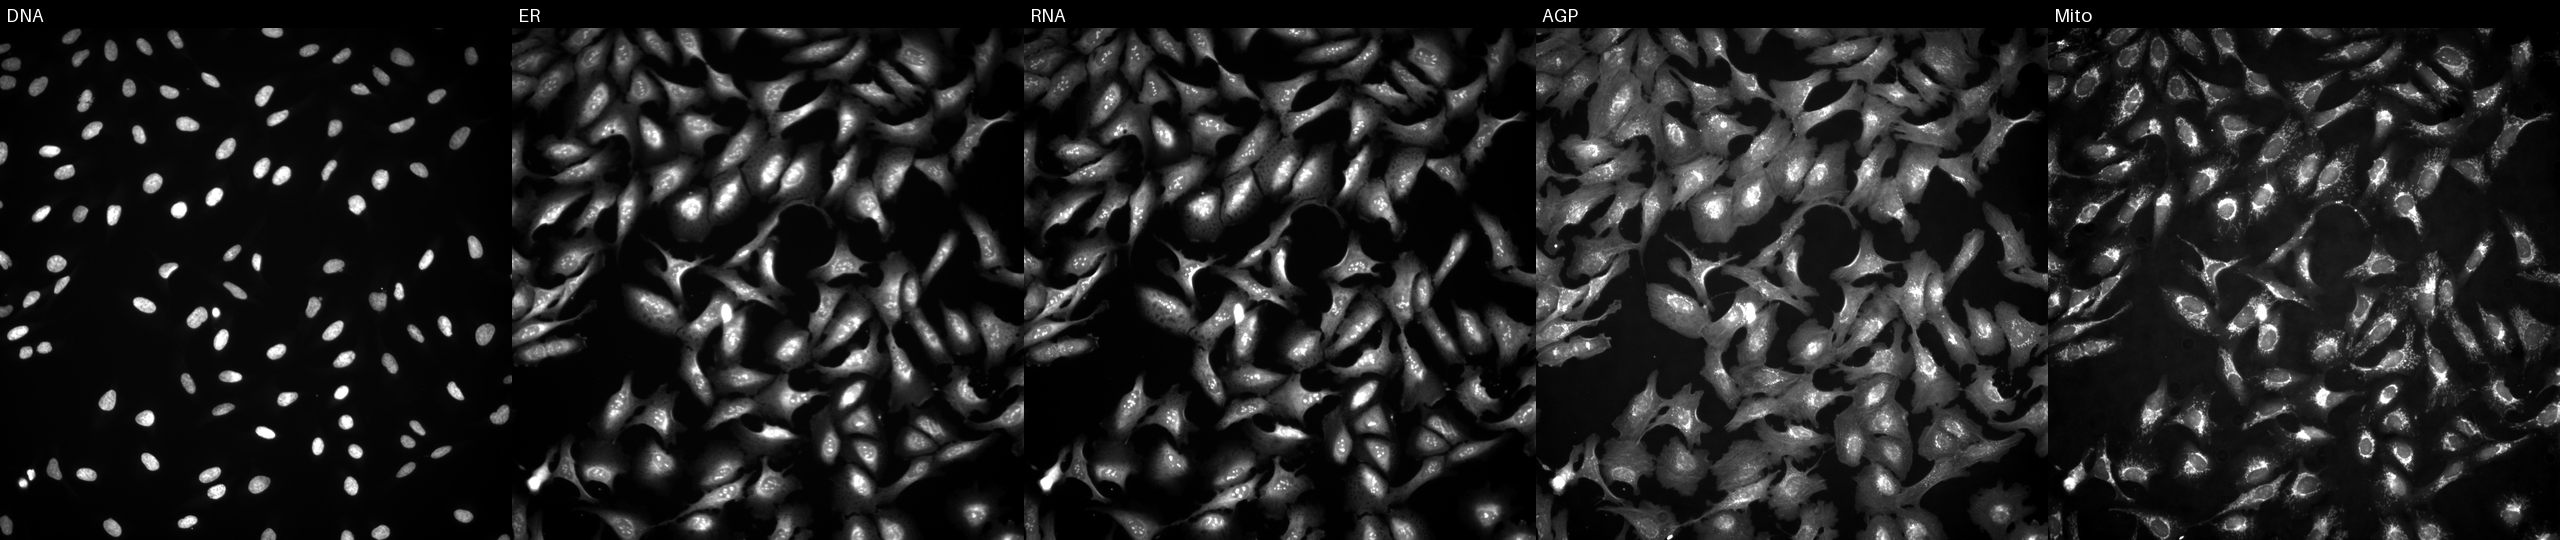
Five-channel Cell Painting image of U2OS cells overexpressing TYRO3 via ORF transduction. Panels show, left to right, DNA, ER, RNA, AGP, and Mito. Source 4, plate BR00124787, well D11.